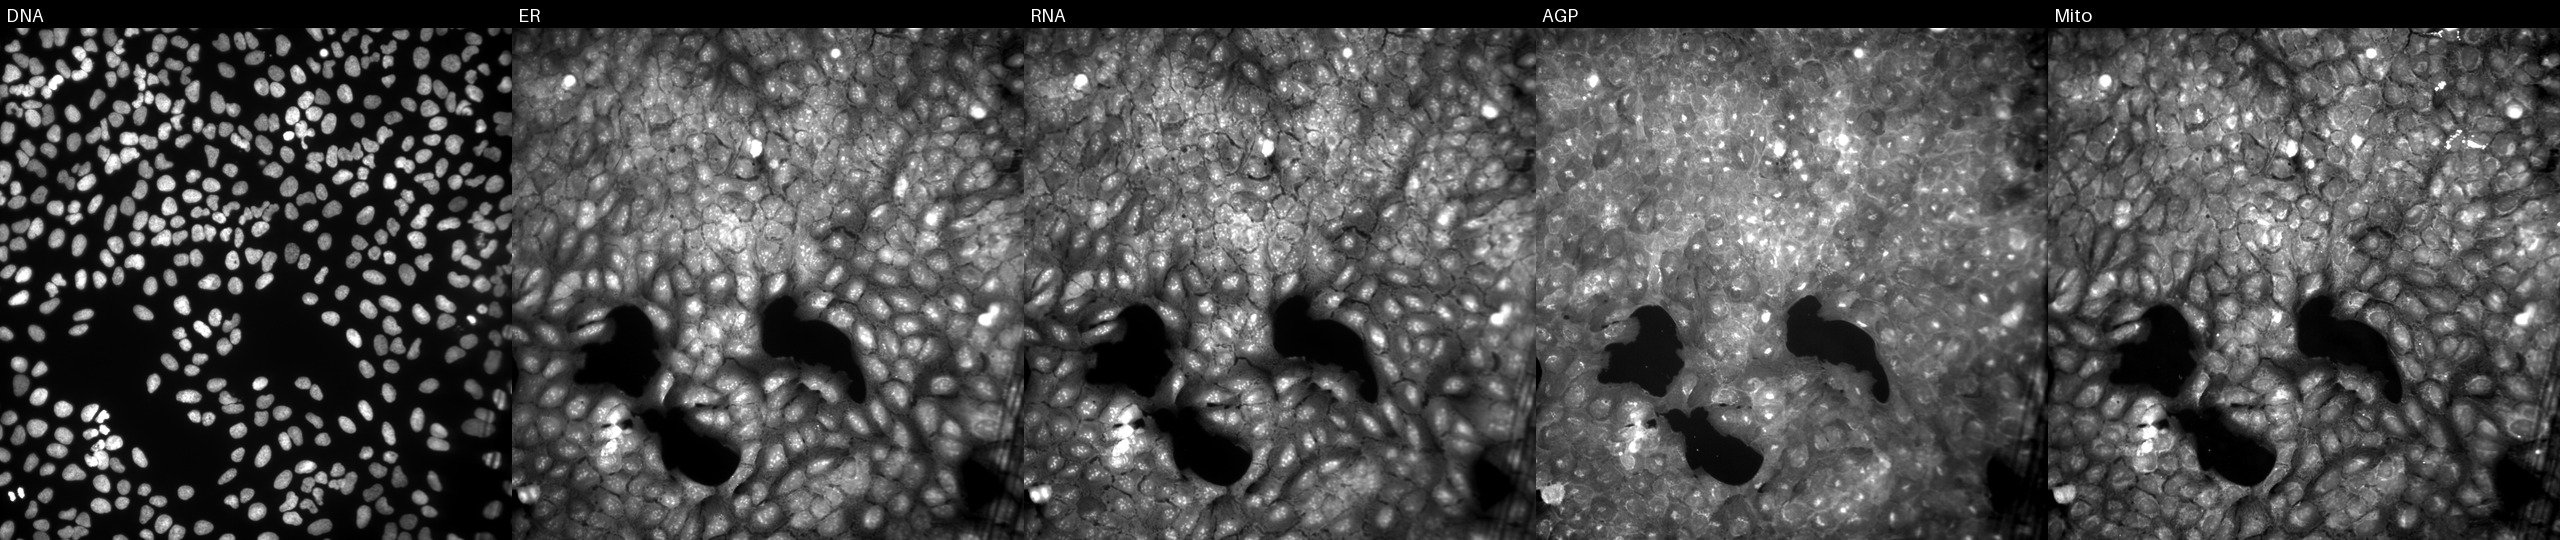
JUMP Cell Painting — COMPOUND plate. U2OS cells treated with a small-molecule compound (InChIKey MBUHXLRLEXBOPE-UHFFFAOYSA-N). The five panels, left to right, show DNA, ER, RNA, AGP, and Mito.